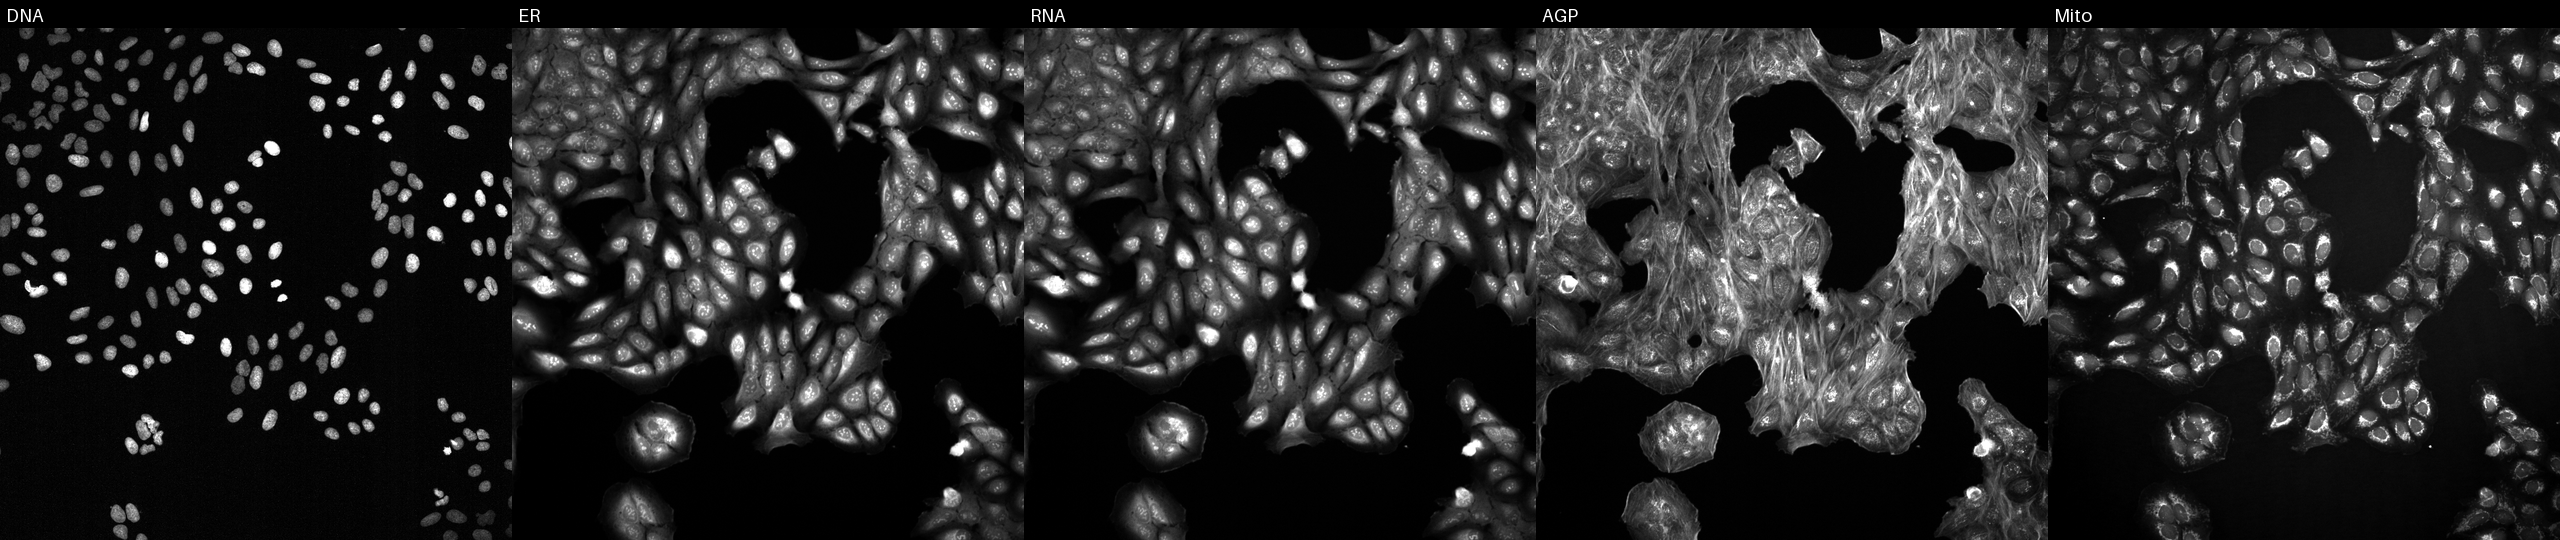
U2OS cells, Cell Painting assay, with an unidentified perturbation (not annotated in JUMP metadata). From left to right: DNA (nuclei); ER (endoplasmic reticulum); RNA (nucleoli and cytoplasmic RNA); AGP (actin cytoskeleton, Golgi, and plasma membrane); Mito (mitochondria). Each panel is percentile-stretched 16-bit fluorescence. Source 2, plate 1053601763, well D17.